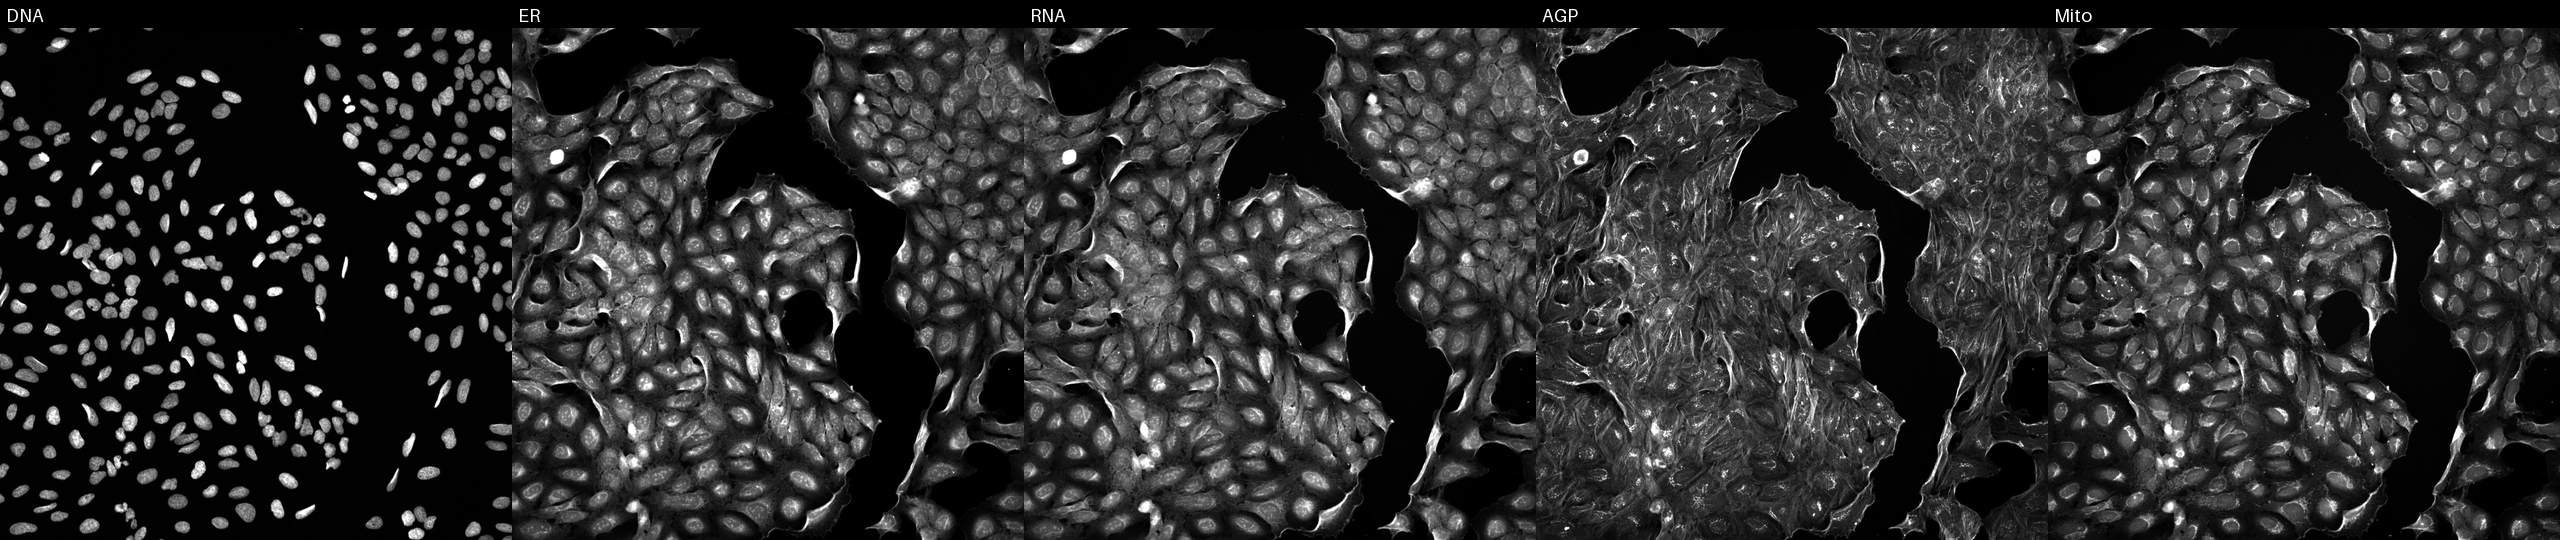
U2OS cells, Cell Painting assay, exposed to a small-molecule compound (JUMP id JCP2022_015156). The five panels, left to right, show DNA (nuclei); ER (endoplasmic reticulum); RNA (nucleoli and cytoplasmic RNA); AGP (actin cytoskeleton, Golgi, and plasma membrane); Mito (mitochondria). Each panel is percentile-stretched 16-bit fluorescence.